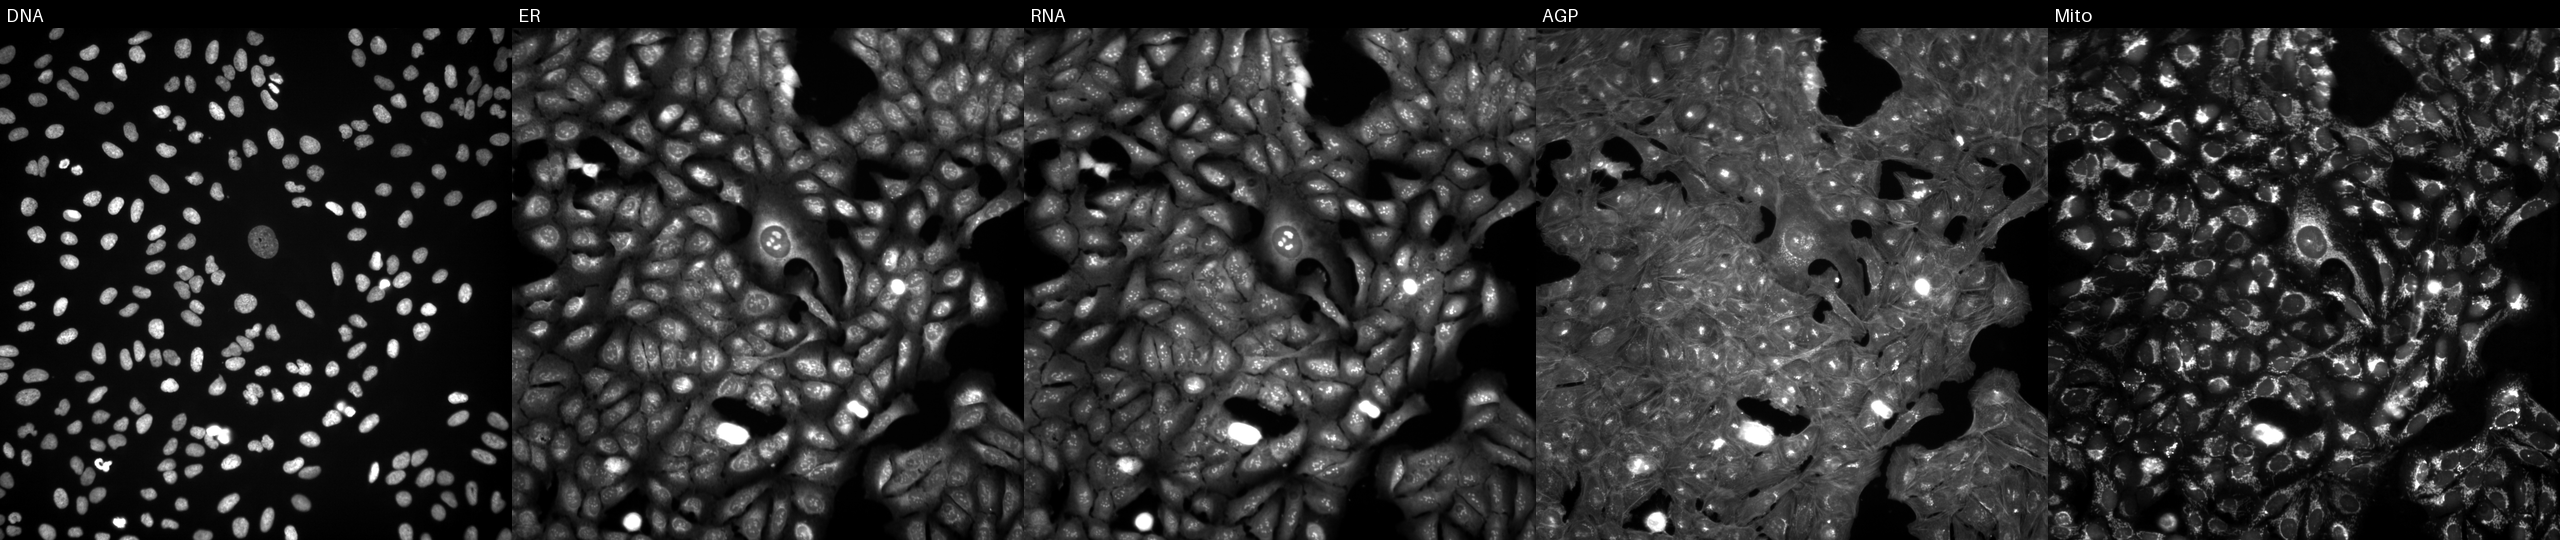
High-content fluorescence microscopy (Cell Painting). Cell line: U2OS. Perturbation: exposed to DMSO alone as a negative control. Channels (left→right): DNA (nuclei); ER (endoplasmic reticulum); RNA (nucleoli and cytoplasmic RNA); AGP (actin cytoskeleton, Golgi, and plasma membrane); Mito (mitochondria). Source 3, plate JCPQC051, well B12.